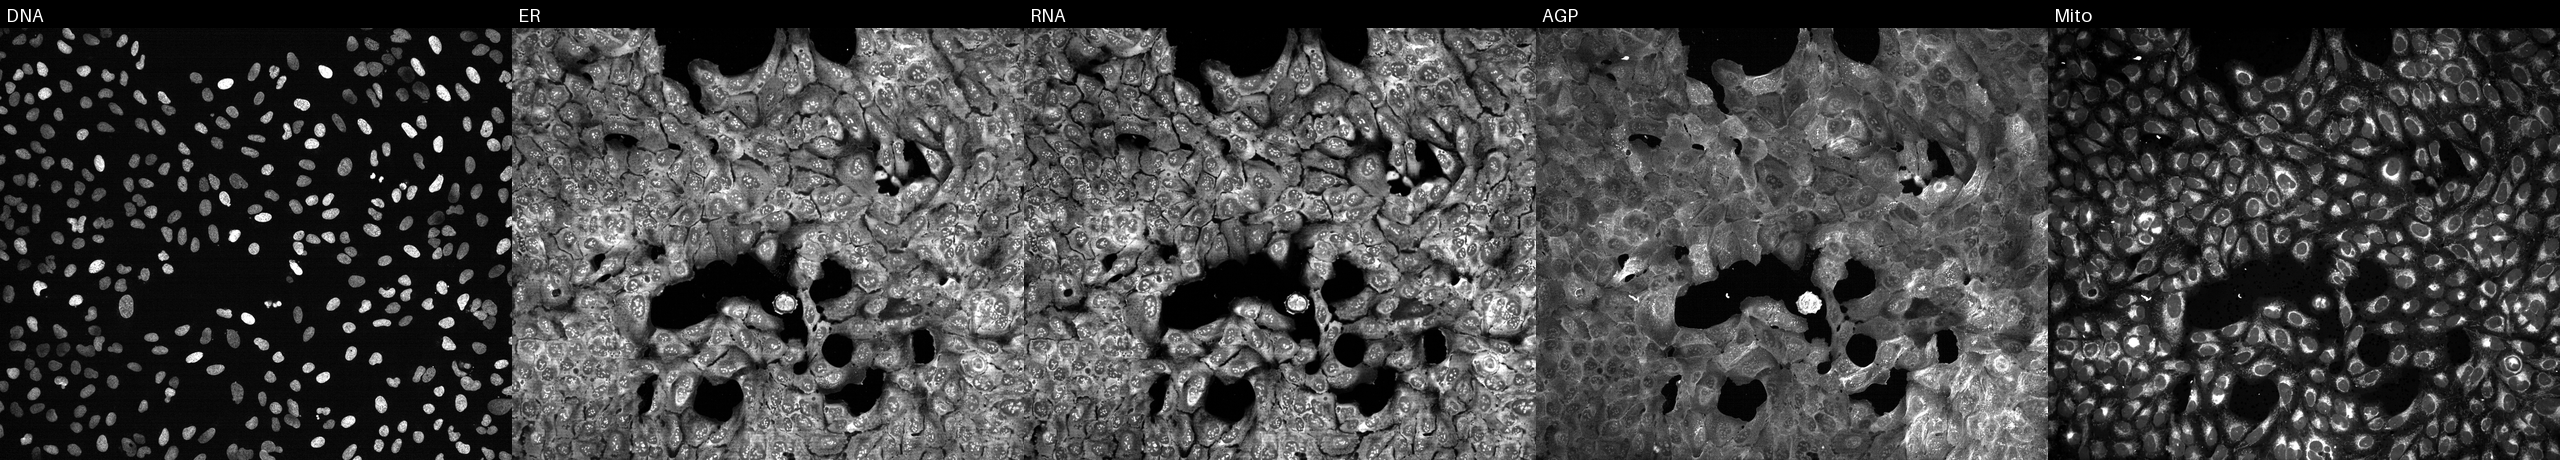
JUMP Cell Painting — CRISPR plate. U2OS cells with SERPINA4 knocked out by CRISPR (JUMP id JCP2022_806272). From left to right: DNA (nuclei); ER (endoplasmic reticulum); RNA (nucleoli and cytoplasmic RNA); AGP (actin cytoskeleton, Golgi, and plasma membrane); Mito (mitochondria).